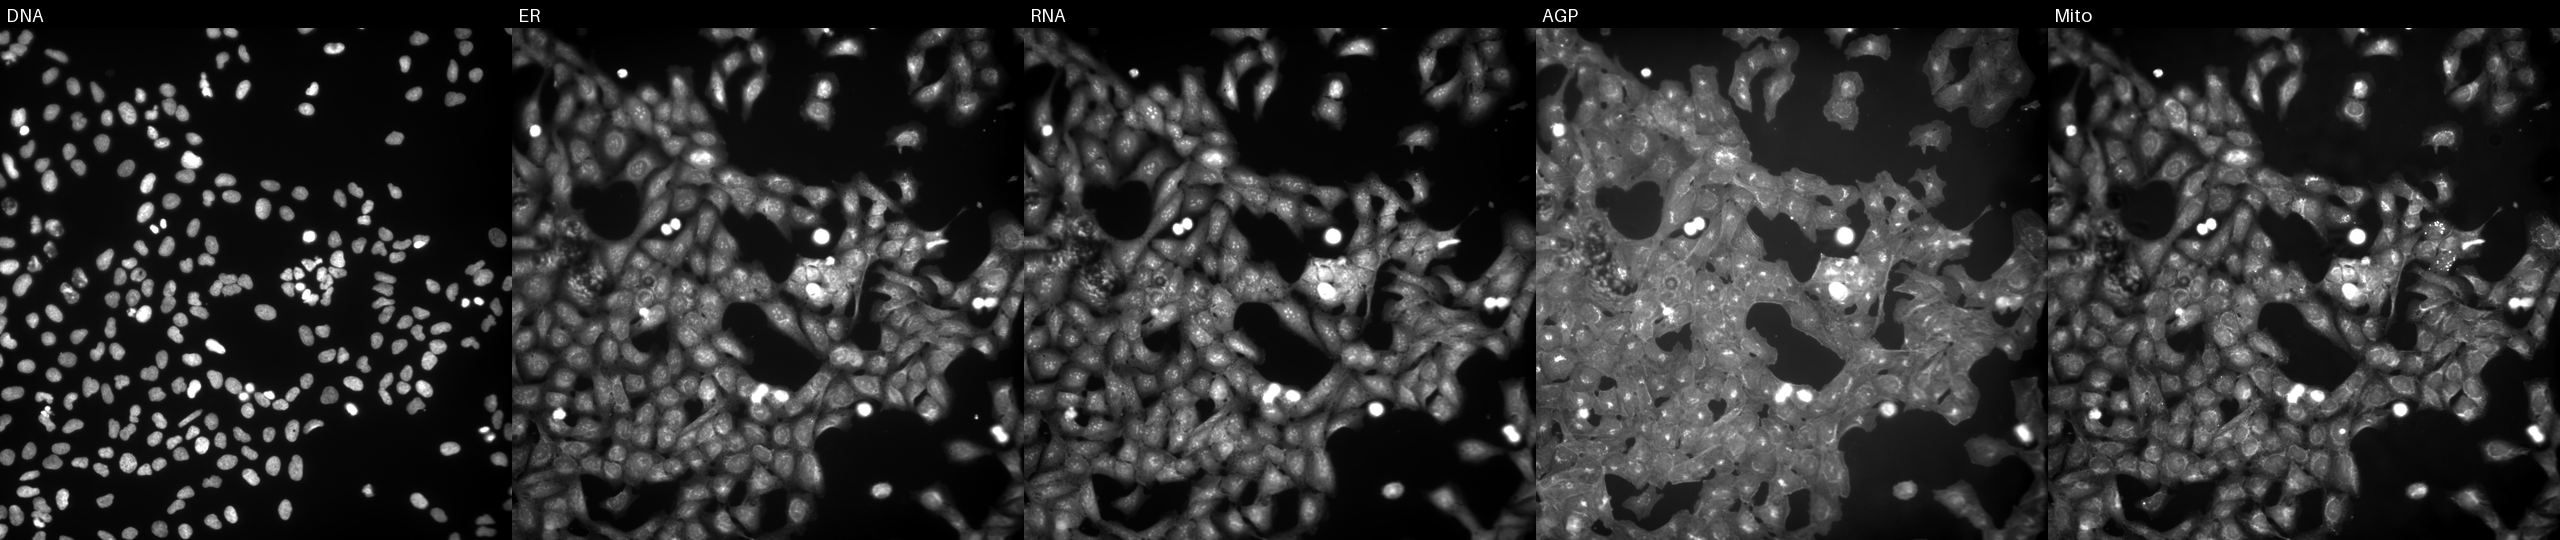
From left to right: Hoechst 33342, concanavalin A, SYTO 14, phalloidin and WGA, MitoTracker. U2OS osteosarcoma cells exposed to the positive-control compound NVS-PAK1-1. Cell Painting assay, JUMP-CP dataset. Source 9, plate GR00003382, well AD48.